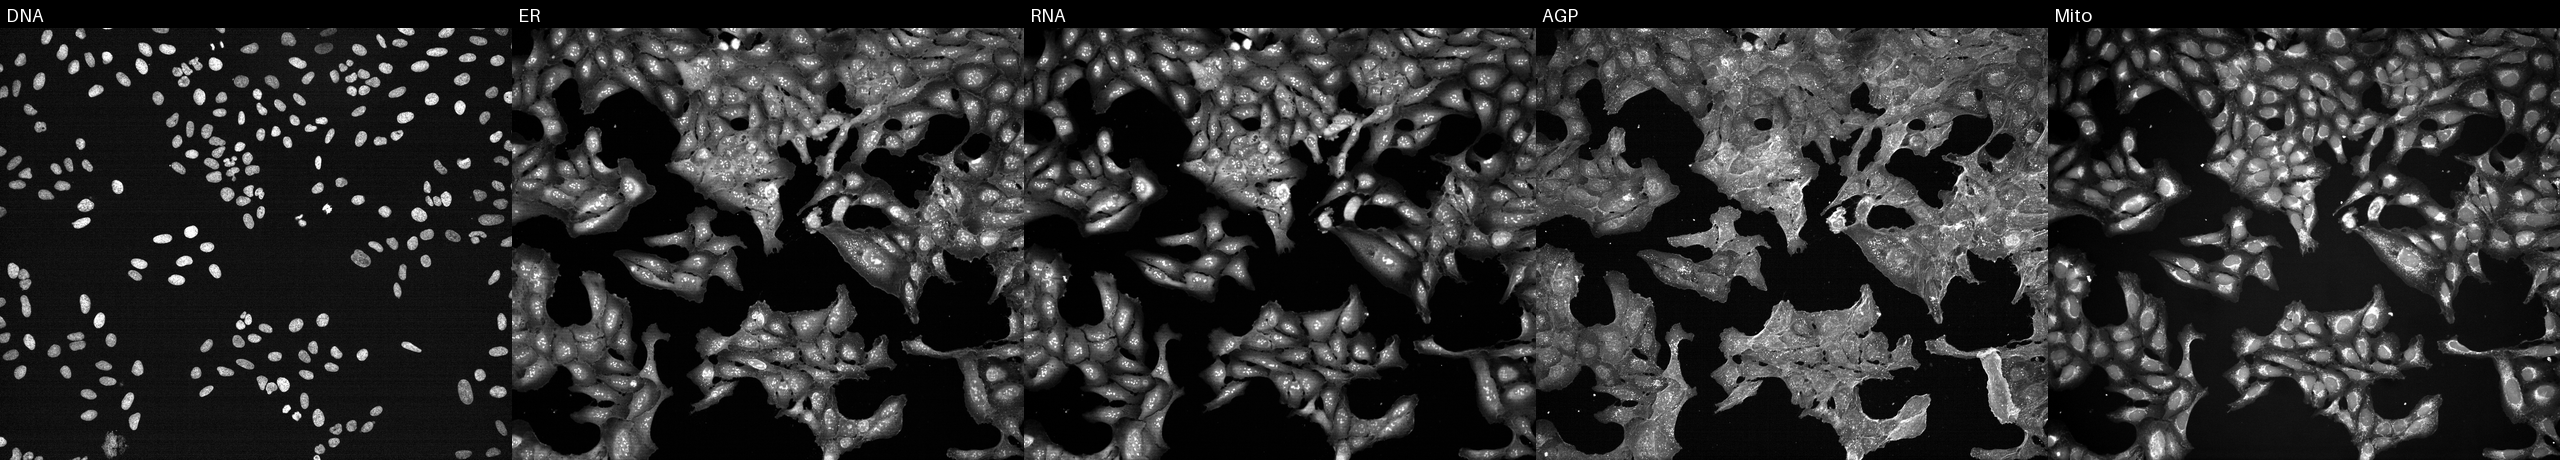
U2OS cells, Cell Painting assay, treated with DMSO vehicle only (negative control) (JUMP id JCP2022_033924). Channels (left→right): DNA, ER, RNA, AGP, and Mito. Each panel is percentile-stretched 16-bit fluorescence. Source 7, plate CP2-SC1-25, well E23.